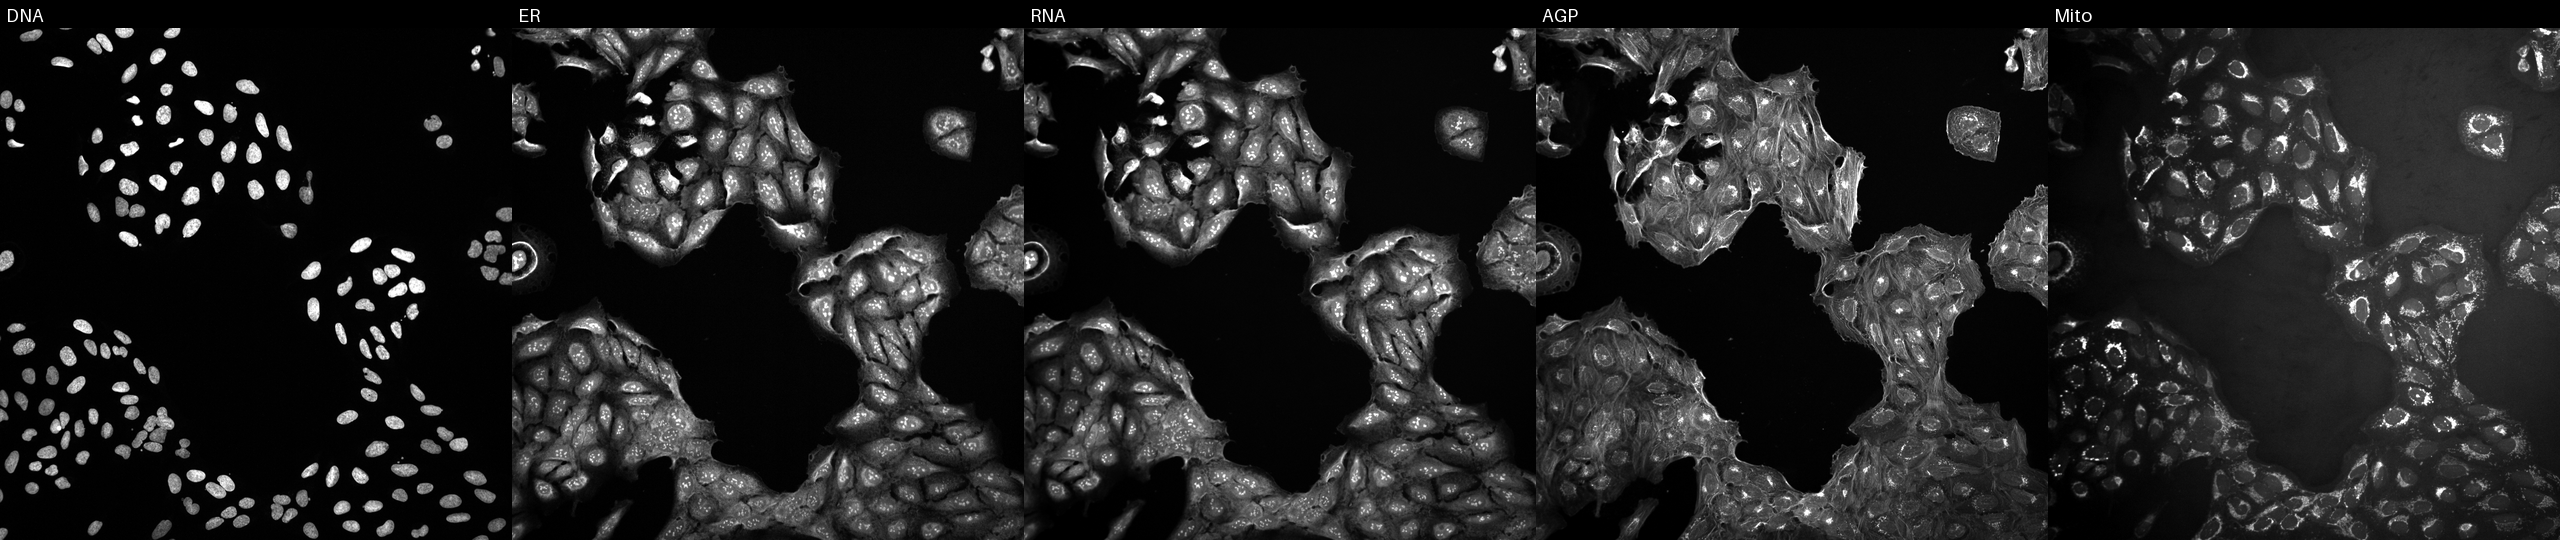
U2OS cells, Cell Painting assay, in an empty control well (no perturbation) (JUMP id JCP2022_999999). From left to right: DNA (nuclei); ER (endoplasmic reticulum); RNA (nucleoli and cytoplasmic RNA); AGP (actin cytoskeleton, Golgi, and plasma membrane); Mito (mitochondria). Each panel is percentile-stretched 16-bit fluorescence.